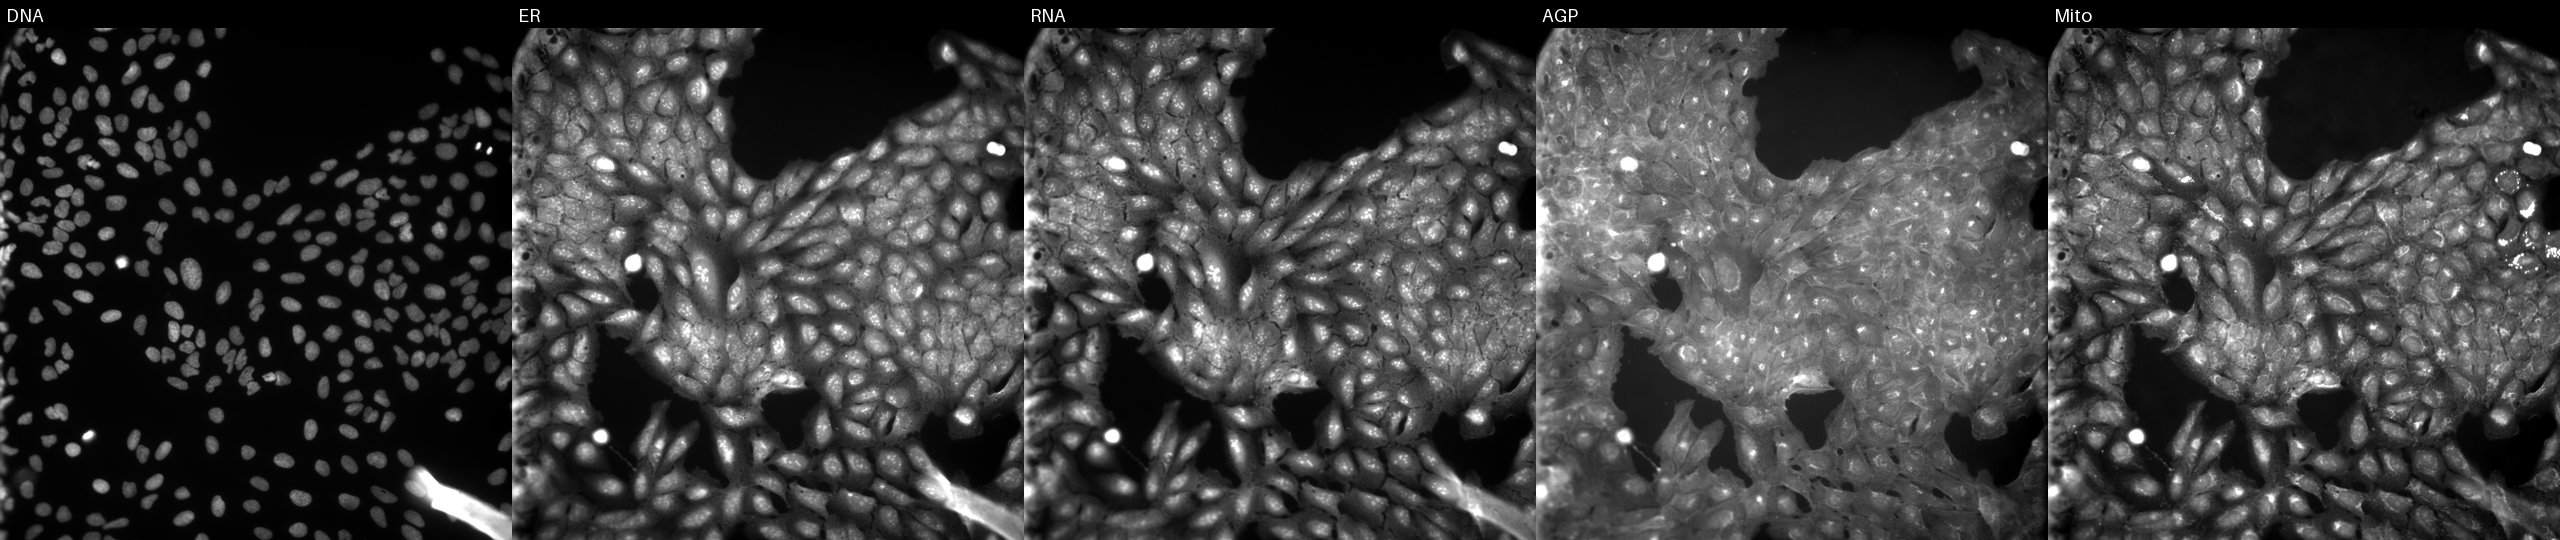
This image strip shows the five Cell Painting channels for a single field of U2OS cells perturbed with a small-molecule compound (InChIKey HQNDQGGVWZNHNZ-UHFFFAOYSA-N) (JUMP id JCP2022_031910). Channels (left→right): Hoechst 33342, concanavalin A, SYTO 14, phalloidin and WGA, MitoTracker.